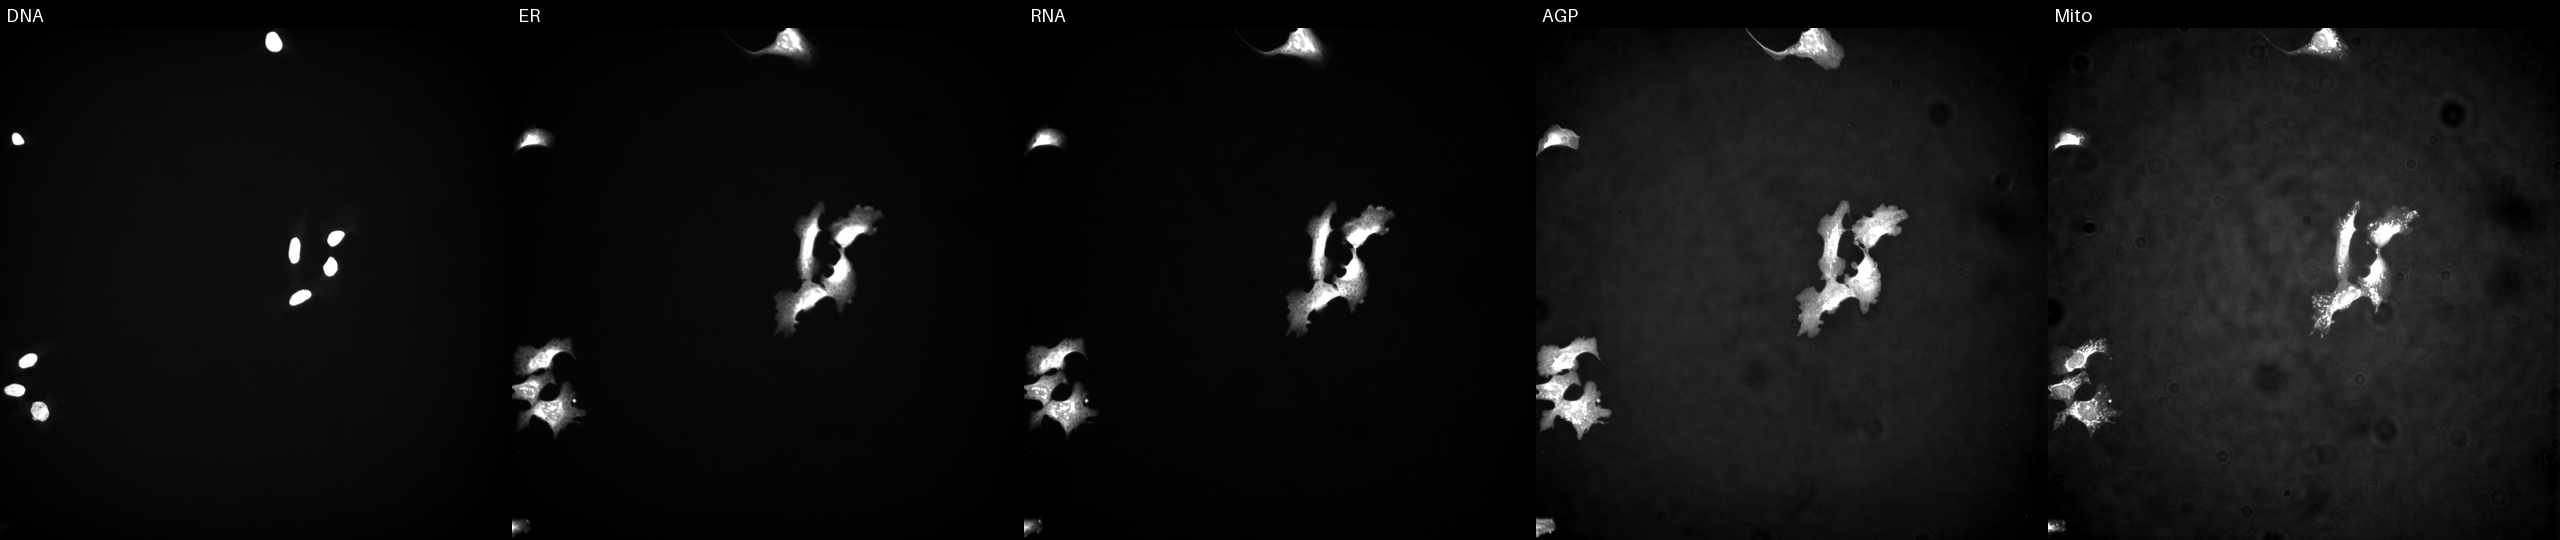
U2OS cells, Cell Painting assay, with PRKX overexpressed (ORF) (JUMP id JCP2022_913838). From left to right: DNA (nuclei); ER (endoplasmic reticulum); RNA (nucleoli and cytoplasmic RNA); AGP (actin cytoskeleton, Golgi, and plasma membrane); Mito (mitochondria). Each panel is percentile-stretched 16-bit fluorescence. Source 4, plate BR00123945, well K12.